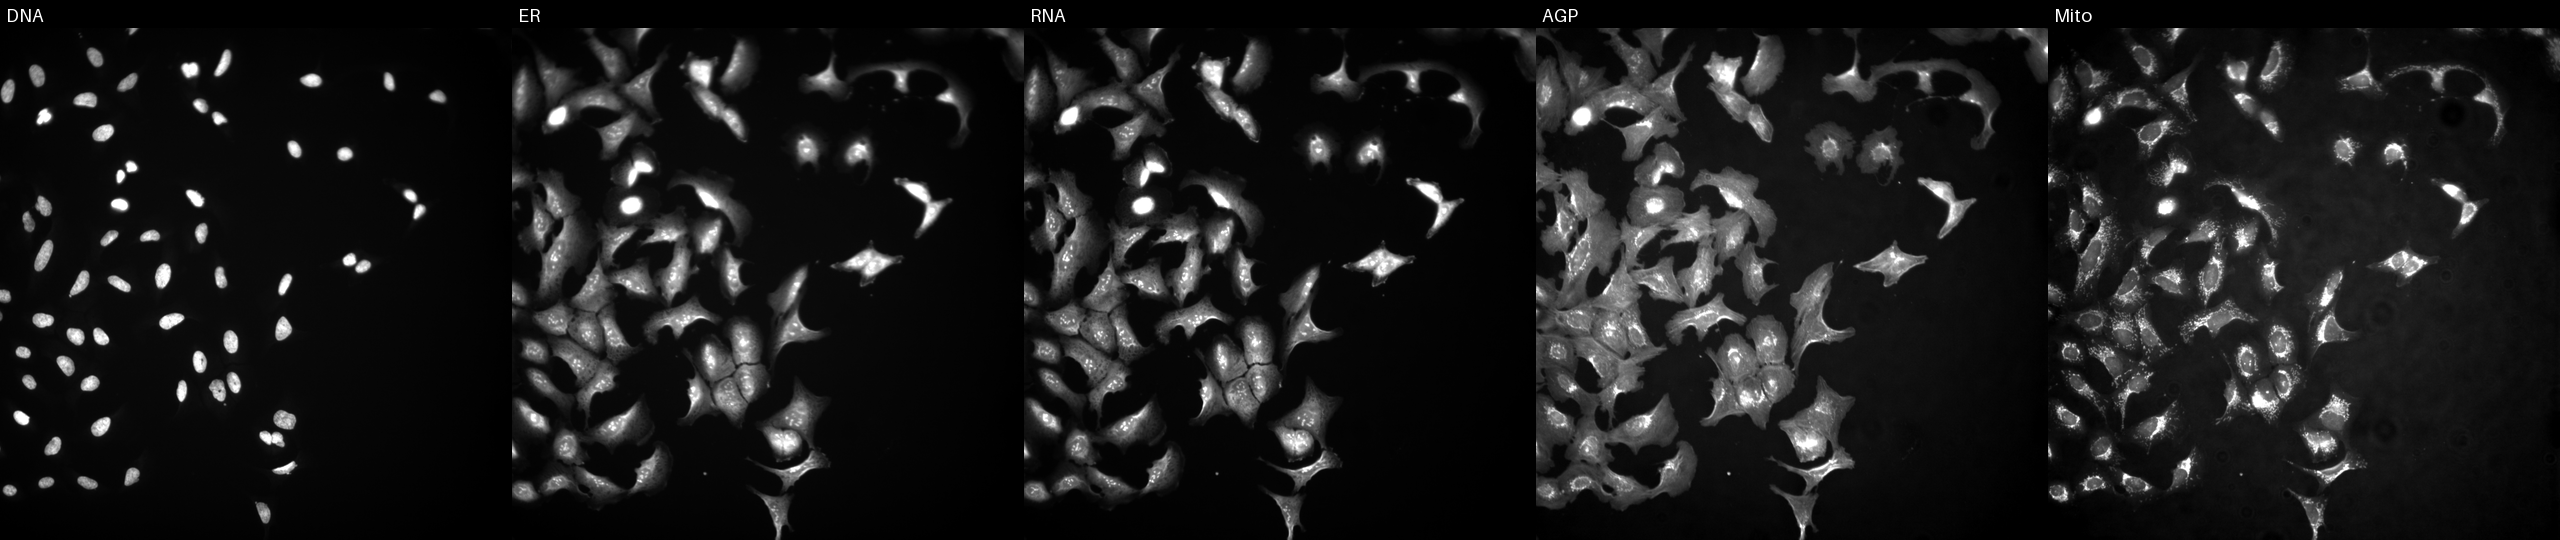
Five-channel Cell Painting image of U2OS cells overexpressing ATF2 via ORF transduction. Channels (left→right): DNA (nuclei); ER (endoplasmic reticulum); RNA (nucleoli and cytoplasmic RNA); AGP (actin cytoskeleton, Golgi, and plasma membrane); Mito (mitochondria). Source 4, plate BR00117035, well C16.